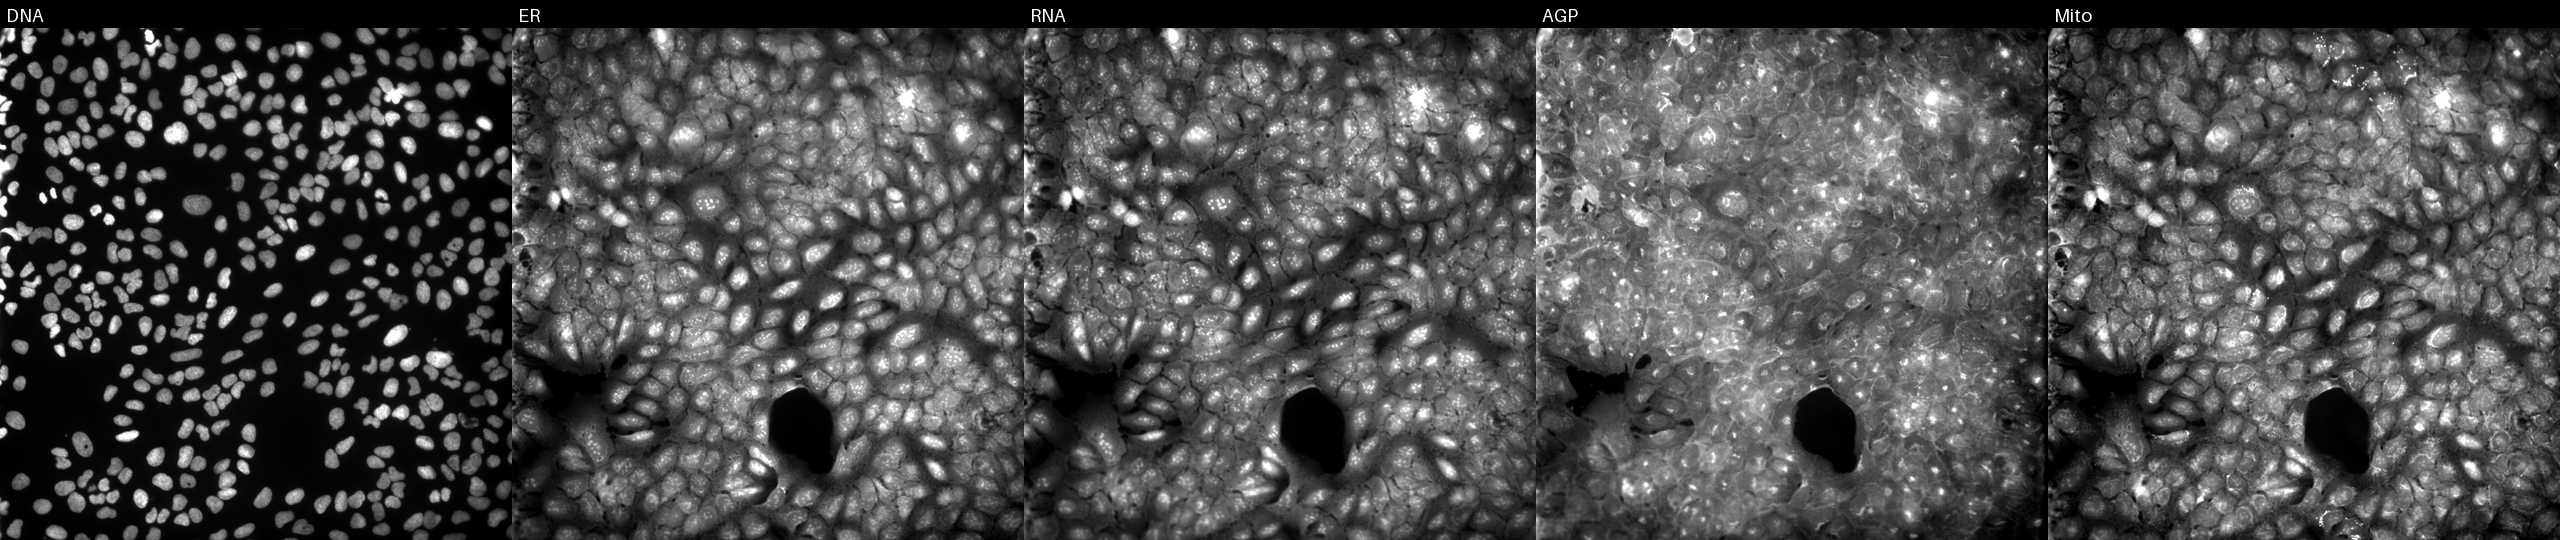
U2OS cells, Cell Painting assay, perturbed with a small-molecule compound [SMILES: CCOc1nc(OCC)nc(N2CCC(C)CC2)n1]. Channels (left→right): Hoechst 33342, concanavalin A, SYTO 14, phalloidin and WGA, MitoTracker. Each panel is percentile-stretched 16-bit fluorescence. Source 9, plate GR00003381, well U14.